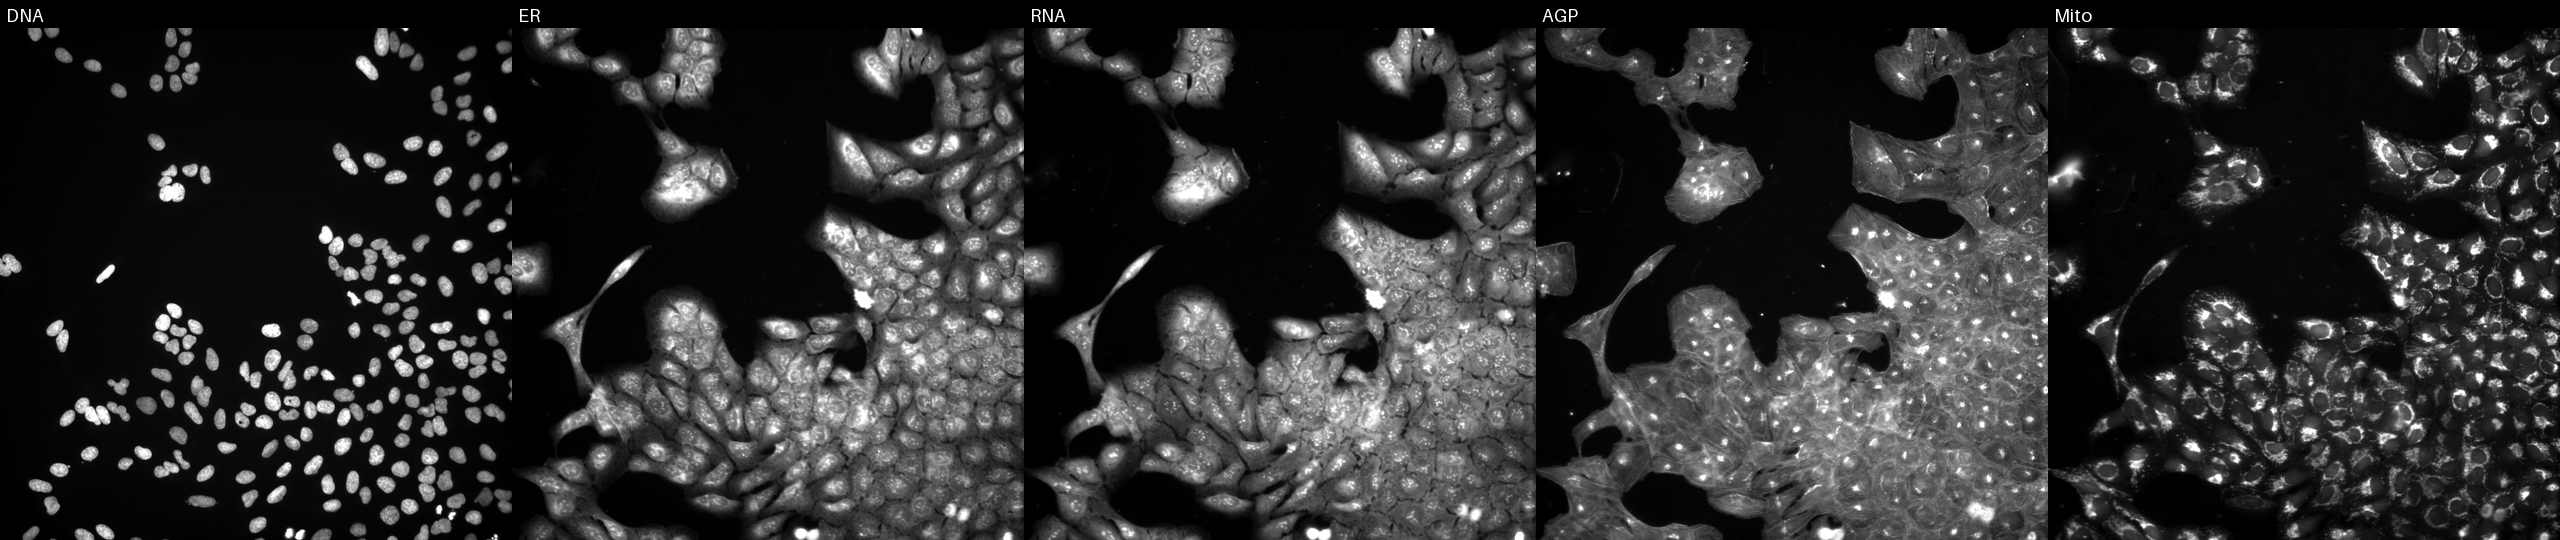
The five panels, left to right, show DNA (nuclei); ER (endoplasmic reticulum); RNA (nucleoli and cytoplasmic RNA); AGP (actin cytoskeleton, Golgi, and plasma membrane); Mito (mitochondria). U2OS osteosarcoma cells treated with a small-molecule compound (InChIKey ITWUGZSJDMBOPH-UHFFFAOYSA-N) [SMILES: Cc1ccc2[nH]c3c(c2c1)CCCC3=O]. Cell Painting assay, JUMP-CP dataset. Source 3, plate BR5867b3, well O05.